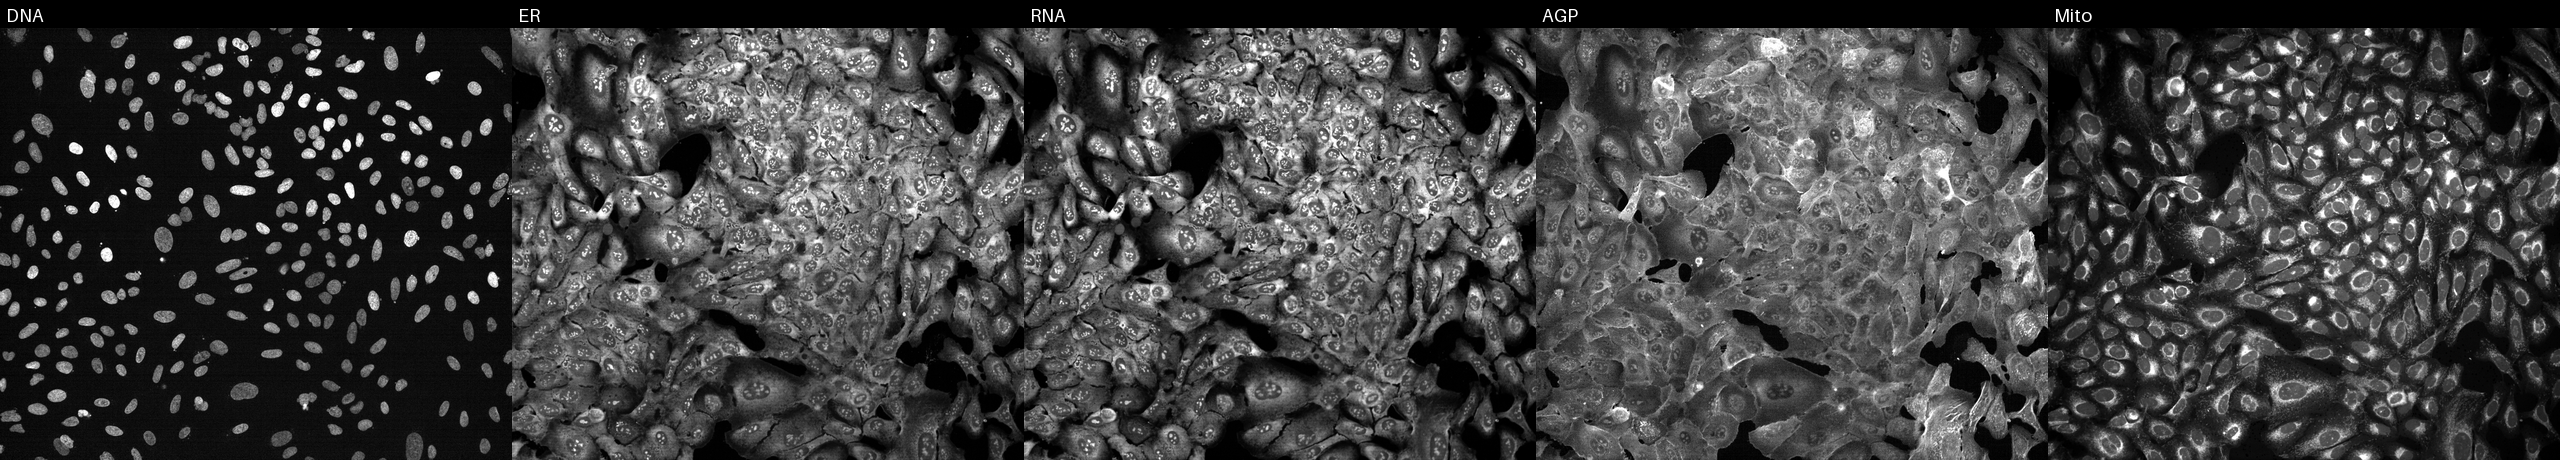
U2OS cells, Cell Painting assay, with METTL7B knocked out by CRISPR. The five panels, left to right, show Hoechst 33342, concanavalin A, SYTO 14, phalloidin and WGA, MitoTracker. Each panel is percentile-stretched 16-bit fluorescence.